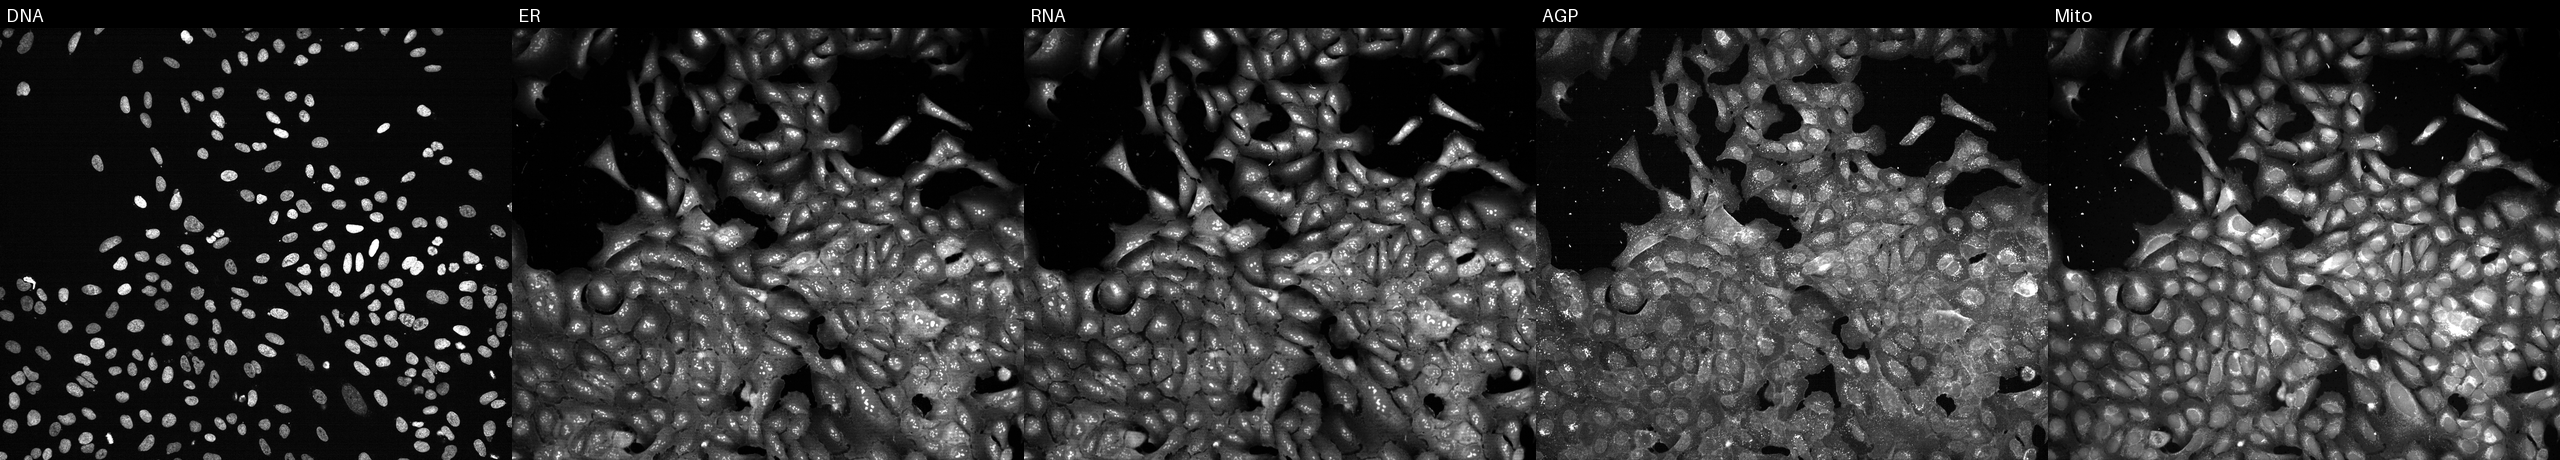
JUMP Cell Painting — CRISPR plate. U2OS cells with AQP2 knocked out by CRISPR. From left to right: Hoechst 33342, concanavalin A, SYTO 14, phalloidin and WGA, MitoTracker. Source 13, plate CP-CC9-R1-01, well K07.